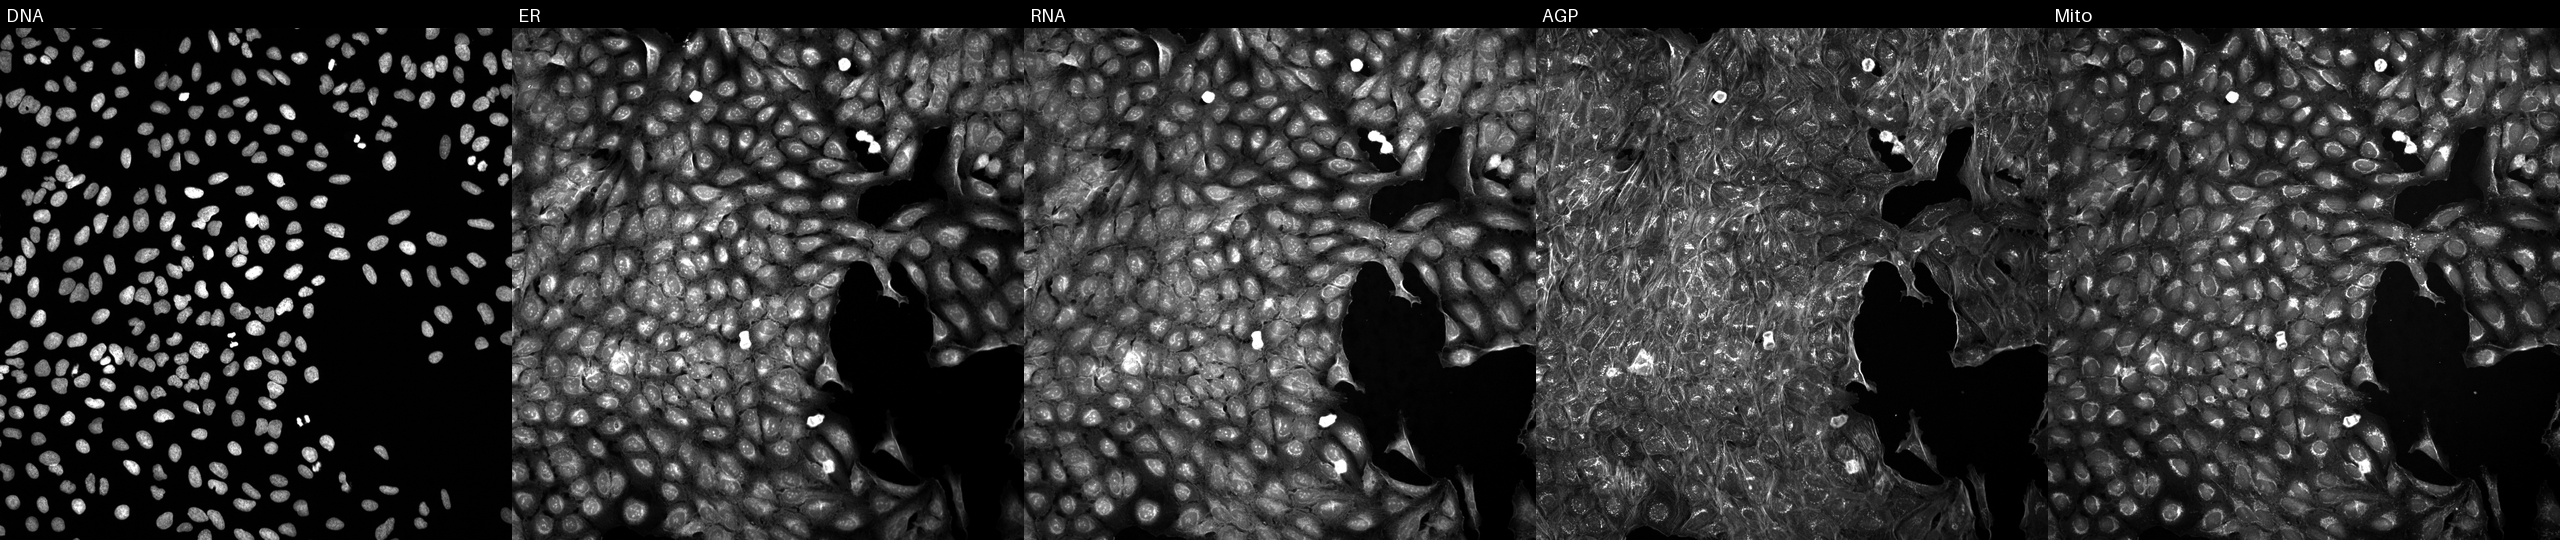
This image strip shows the five Cell Painting channels for a single field of U2OS cells exposed to DMSO alone as a negative control. From left to right: DNA (nuclei); ER (endoplasmic reticulum); RNA (nucleoli and cytoplasmic RNA); AGP (actin cytoskeleton, Golgi, and plasma membrane); Mito (mitochondria).